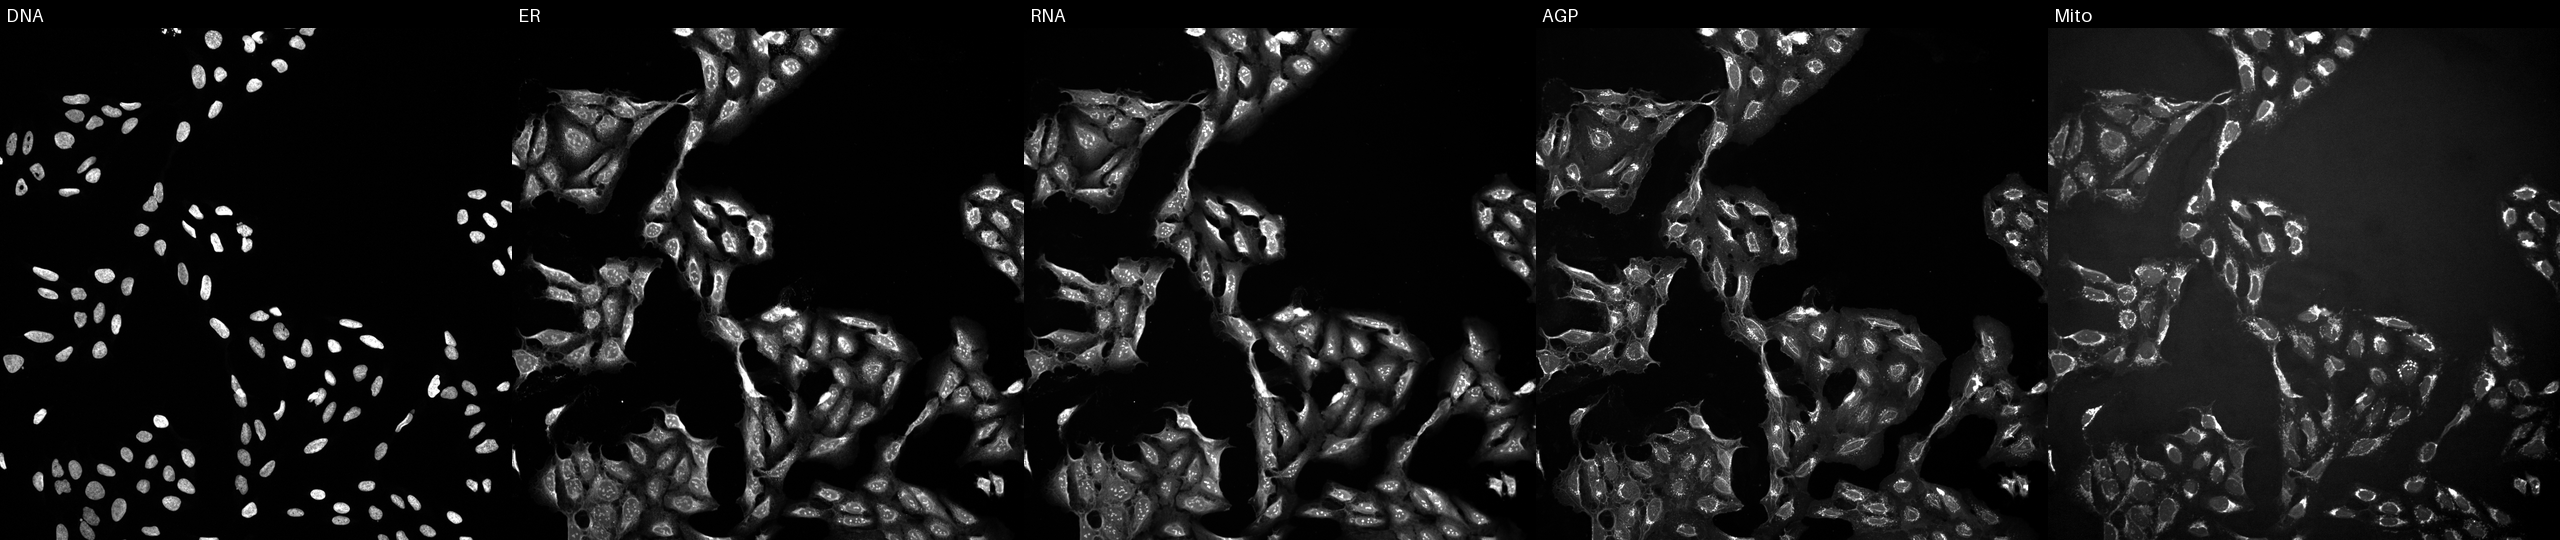
U2OS cells, Cell Painting assay, exposed to a small-molecule compound (InChIKey GUUGZPSUOTWOMD-UHFFFAOYSA-N). Channels (left→right): DNA, ER, RNA, AGP, and Mito. Each panel is percentile-stretched 16-bit fluorescence. Source 10, plate Dest210803-153958, well A06.